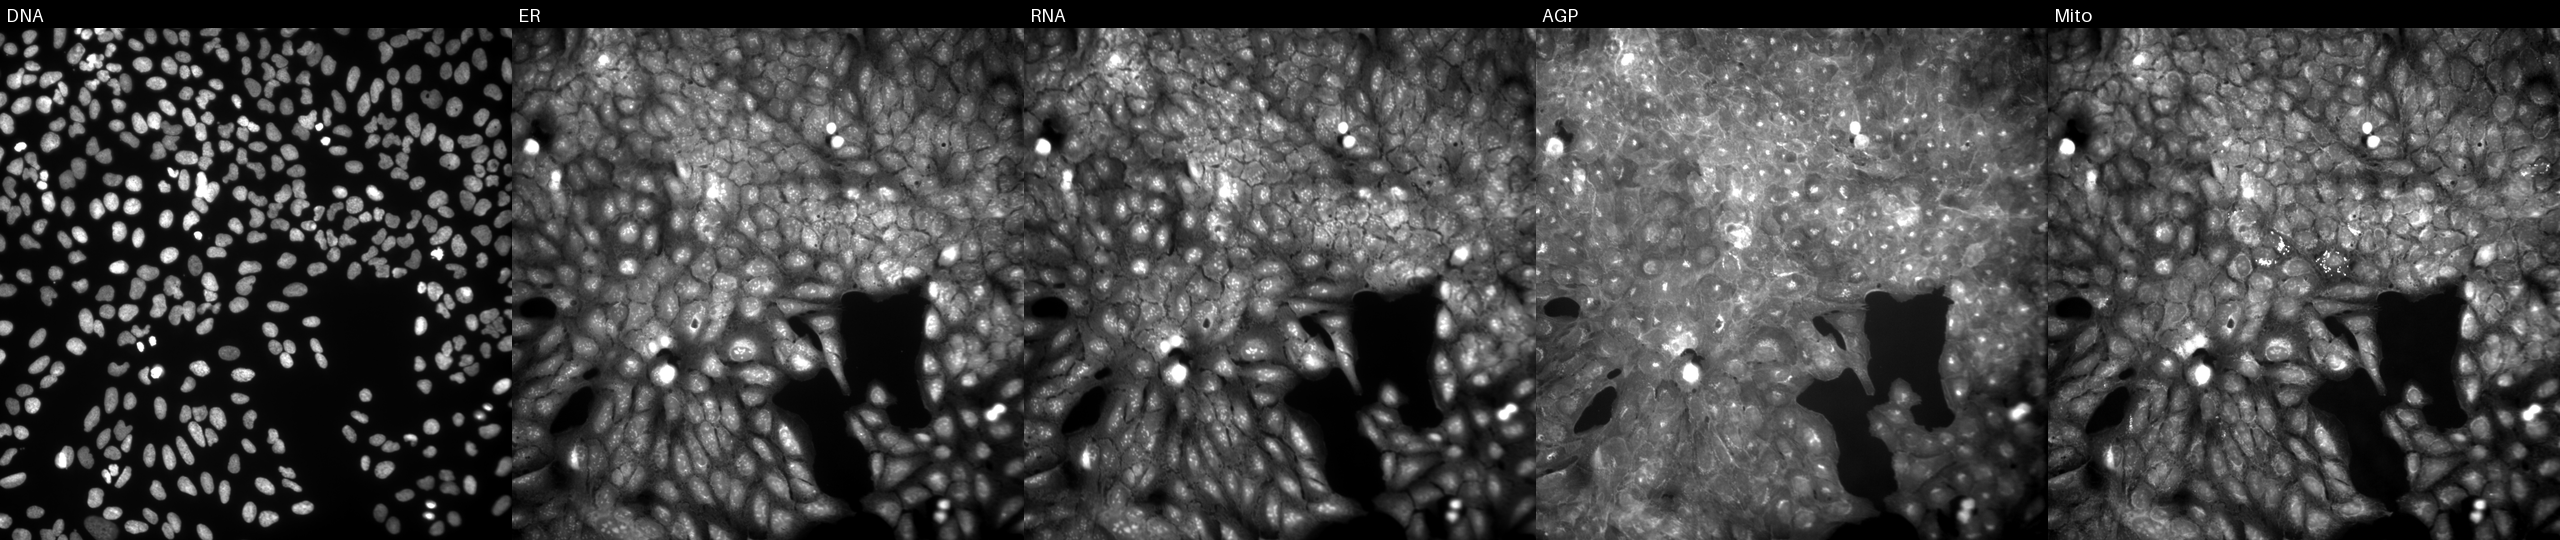
High-content fluorescence microscopy (Cell Painting). Cell line: U2OS. Perturbation: exposed to a small-molecule compound (InChIKey QAWJHFJCZCUFOT-UHFFFAOYSA-N) (JUMP id JCP2022_072235). From left to right: DNA, ER, RNA, AGP, and Mito. Source 9, plate GR00003382, well S42.